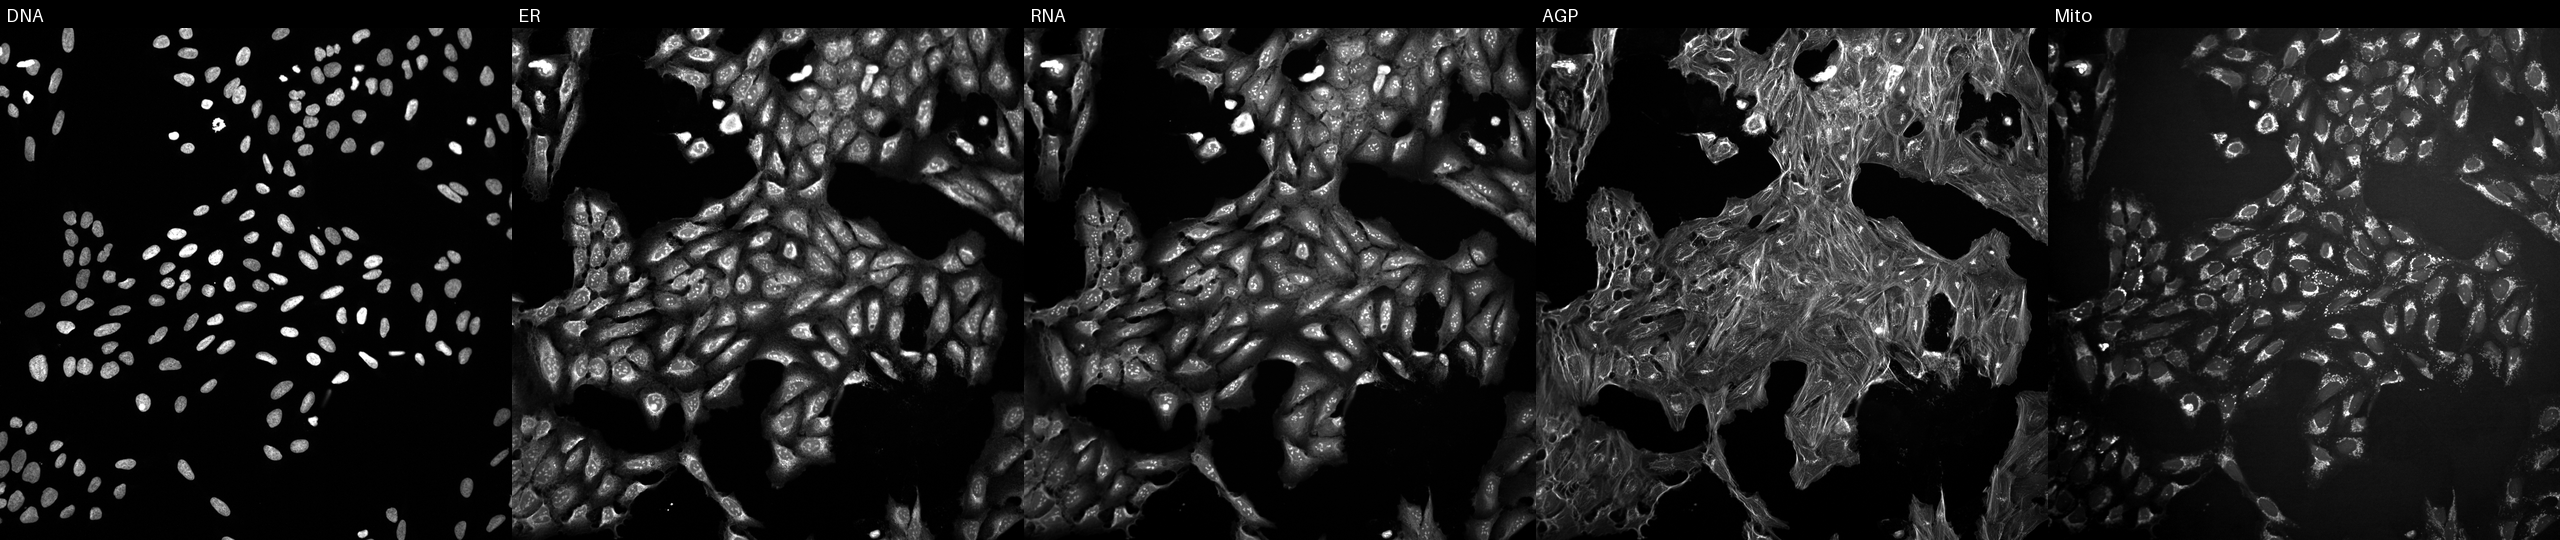
Five-channel Cell Painting image of U2OS cells perturbed with a small-molecule compound (InChIKey QNQZWEGMKJBHEM-UHFFFAOYSA-N) [SMILES: Cc1c(-c2ccnn2C)cc(C(=O)NCc2ccc(S(C)(=O)=O)cn2)c(=O)n1-c1cccc(C(F)(F)F)c1] (JUMP id JCP2022_074697). Panels show, left to right, DNA, ER, RNA, AGP, and Mito.